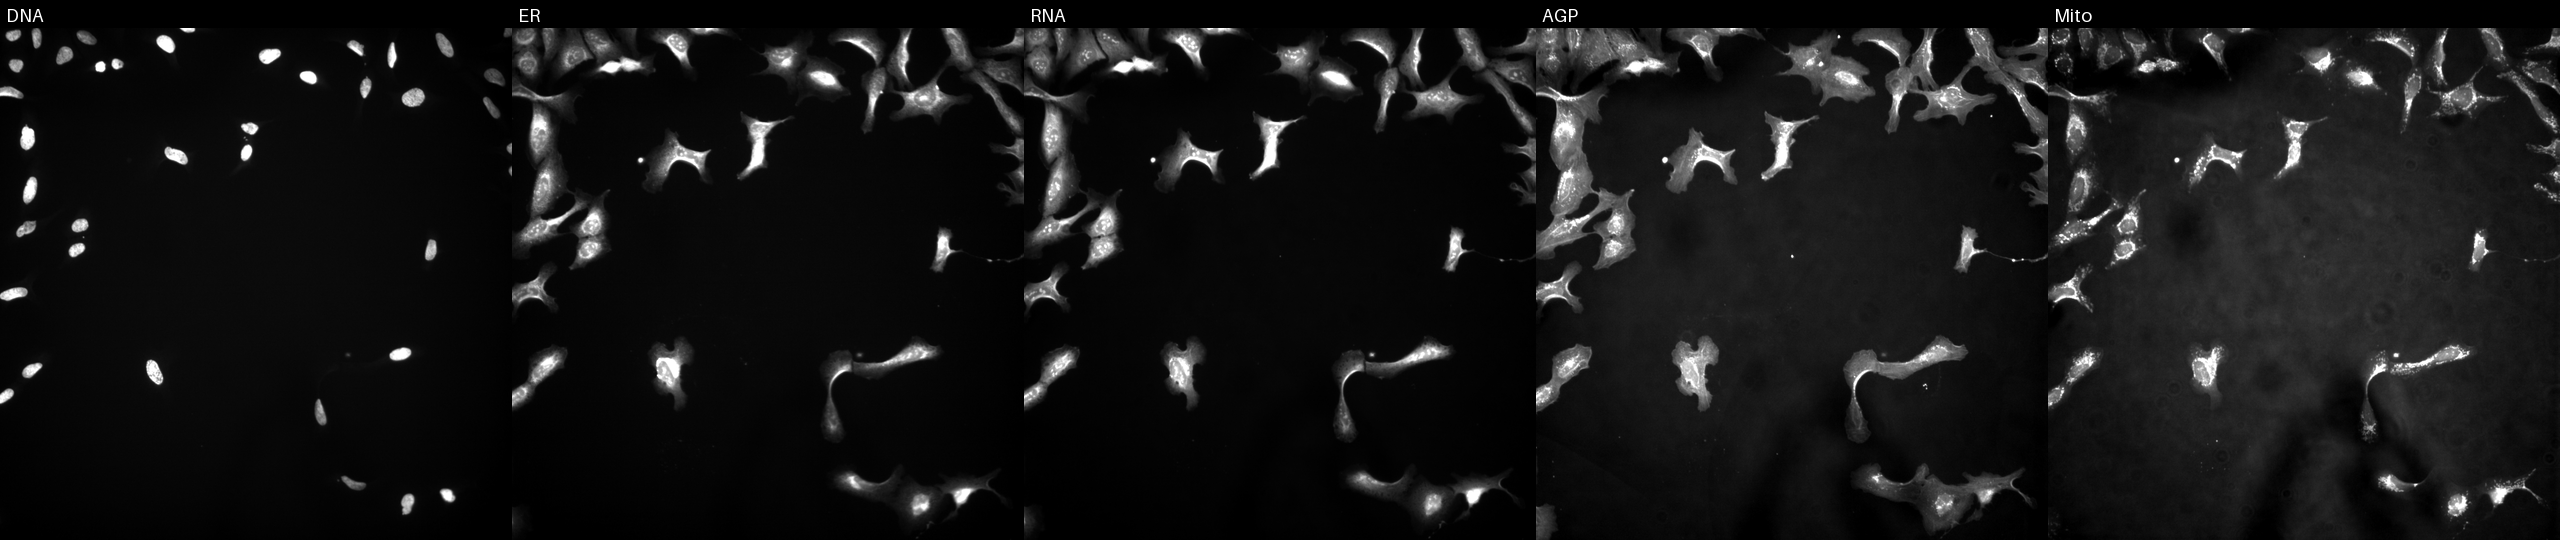
This image strip shows the five Cell Painting channels for a single field of U2OS cells transduced with an ORF construct for SCFD2. Channels (left→right): Hoechst 33342, concanavalin A, SYTO 14, phalloidin and WGA, MitoTracker.